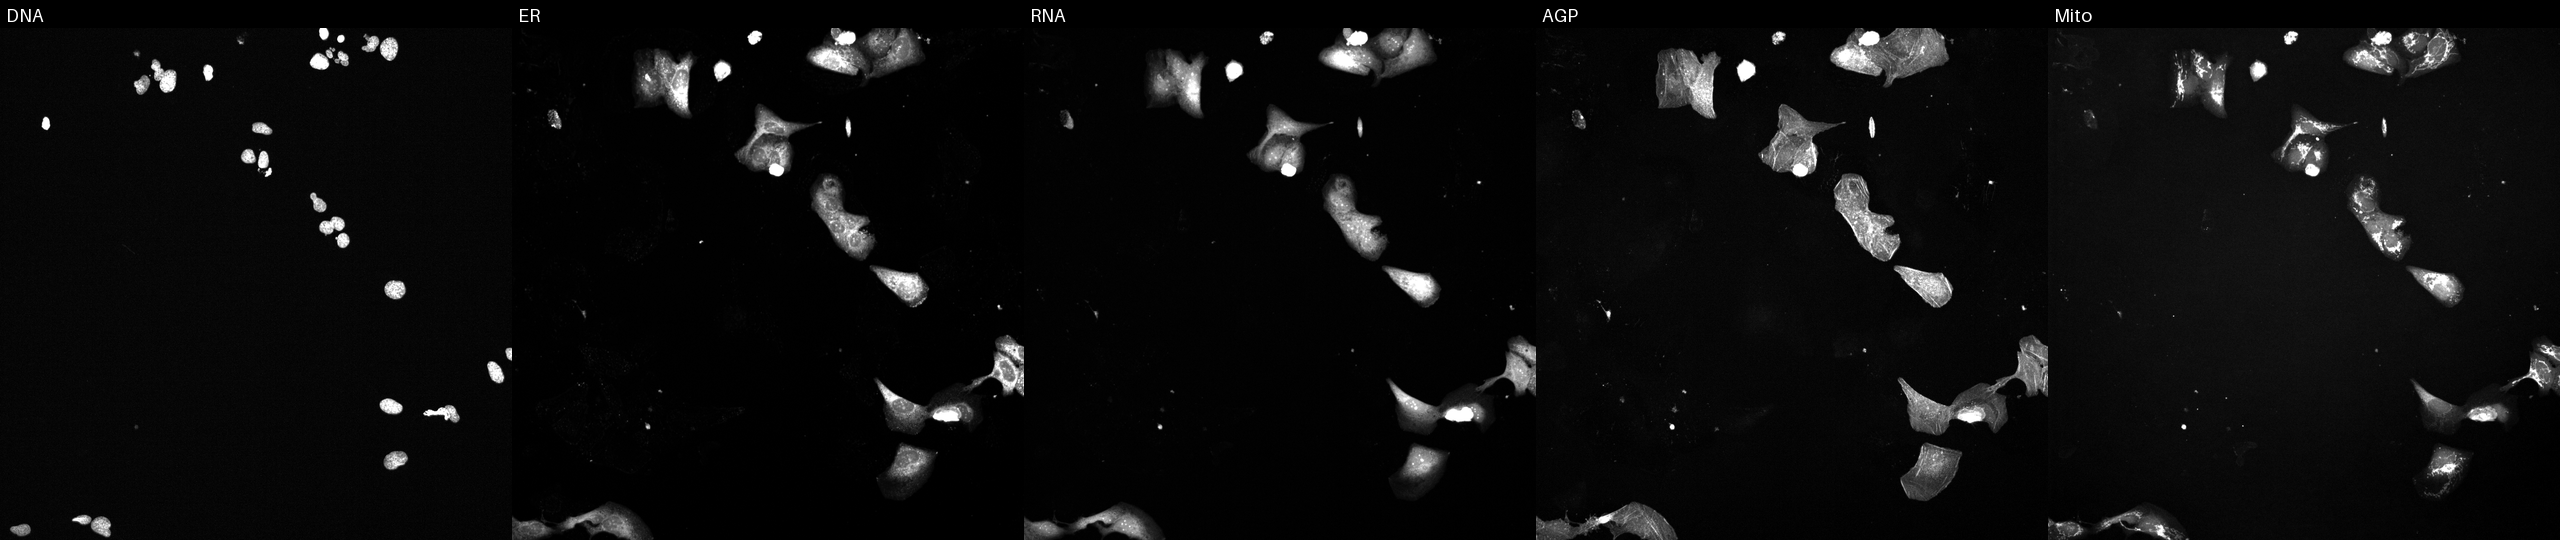
This image strip shows the five Cell Painting channels for a single field of U2OS cells perturbed with a small-molecule compound (InChIKey RVAQIUULWULRNW-UHFFFAOYSA-N). Channels (left→right): Hoechst 33342, concanavalin A, SYTO 14, phalloidin and WGA, MitoTracker. Source 6, plate 110000294901, well D13.